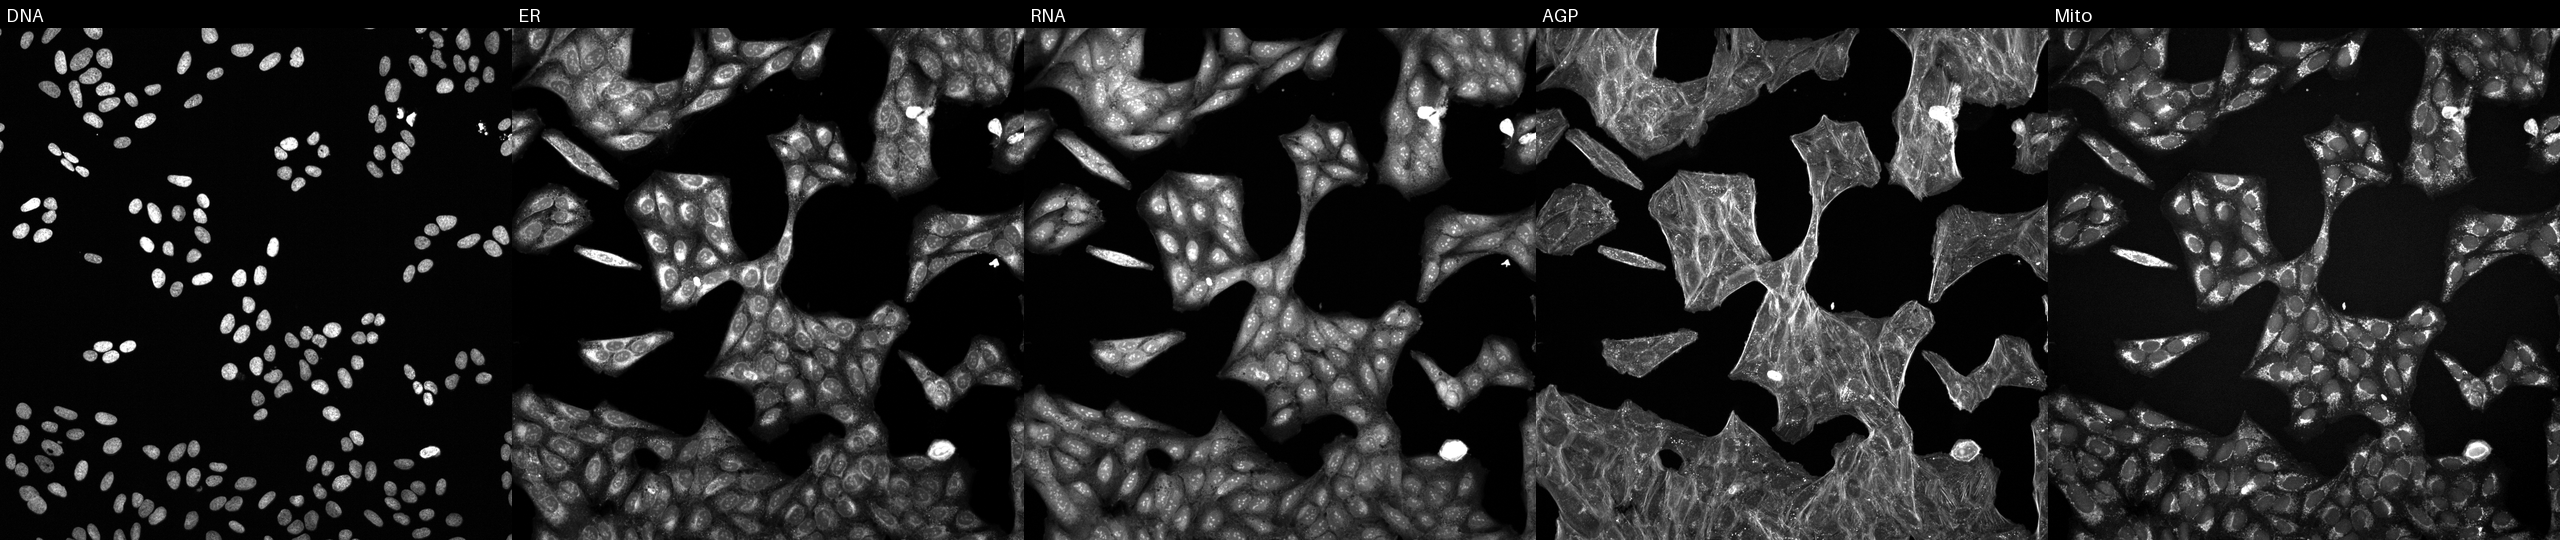
High-content fluorescence microscopy (Cell Painting). Cell line: U2OS. Perturbation: exposed to a small-molecule compound [SMILES: CC(C)C1c2ccc(F)cc2CCC1(CCN(C)CCCc1nc2ccccc2[nH]1)OC(=O)C1CC1] (JUMP id JCP2022_093956). The five panels, left to right, show DNA (nuclei); ER (endoplasmic reticulum); RNA (nucleoli and cytoplasmic RNA); AGP (actin cytoskeleton, Golgi, and plasma membrane); Mito (mitochondria).